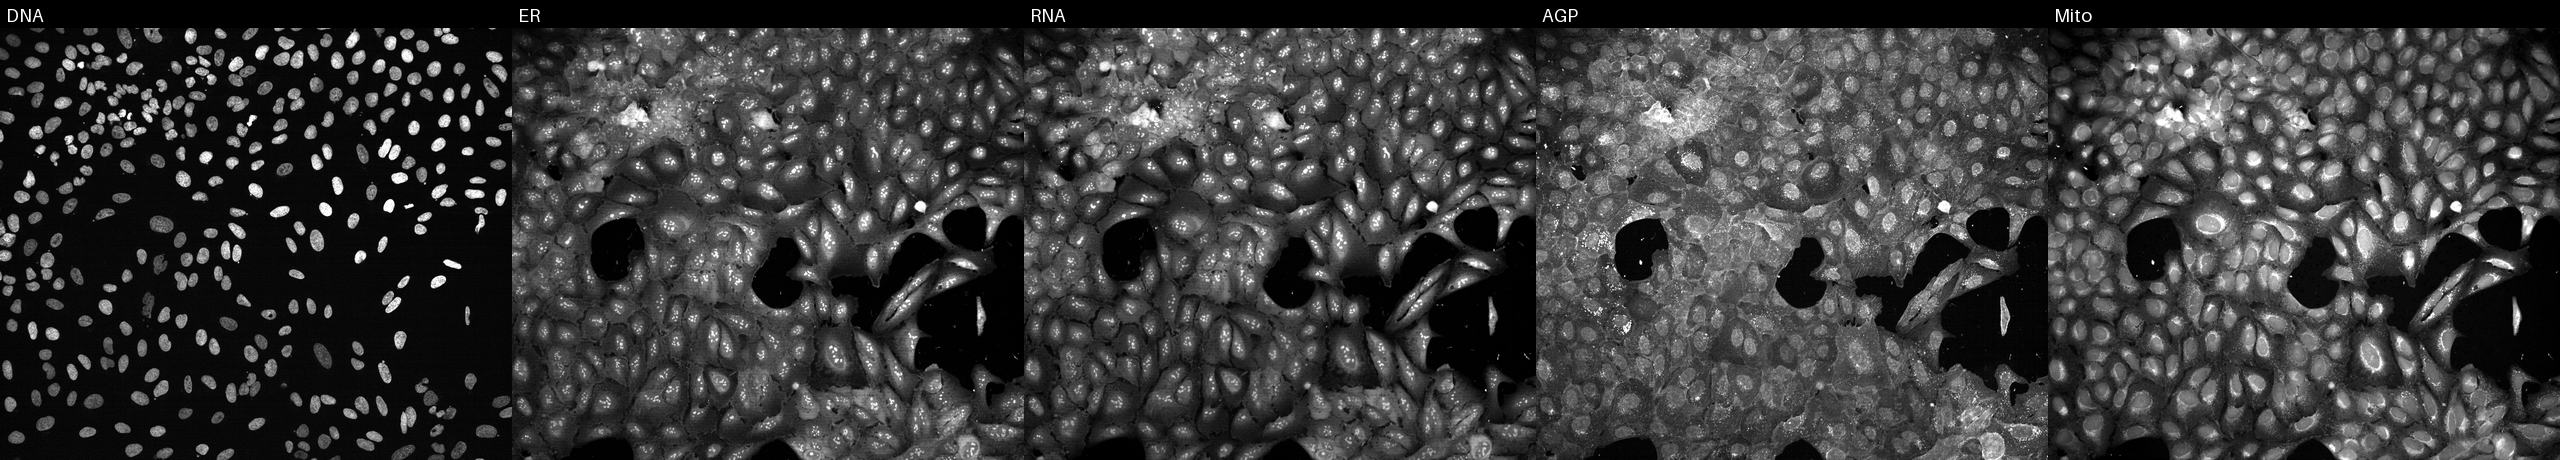
JUMP Cell Painting — CRISPR plate. U2OS cells CRISPR-edited to disrupt UGT1A3. From left to right: DNA, ER, RNA, AGP, and Mito. Source 13, plate CP-CC9-R1-01, well P08.